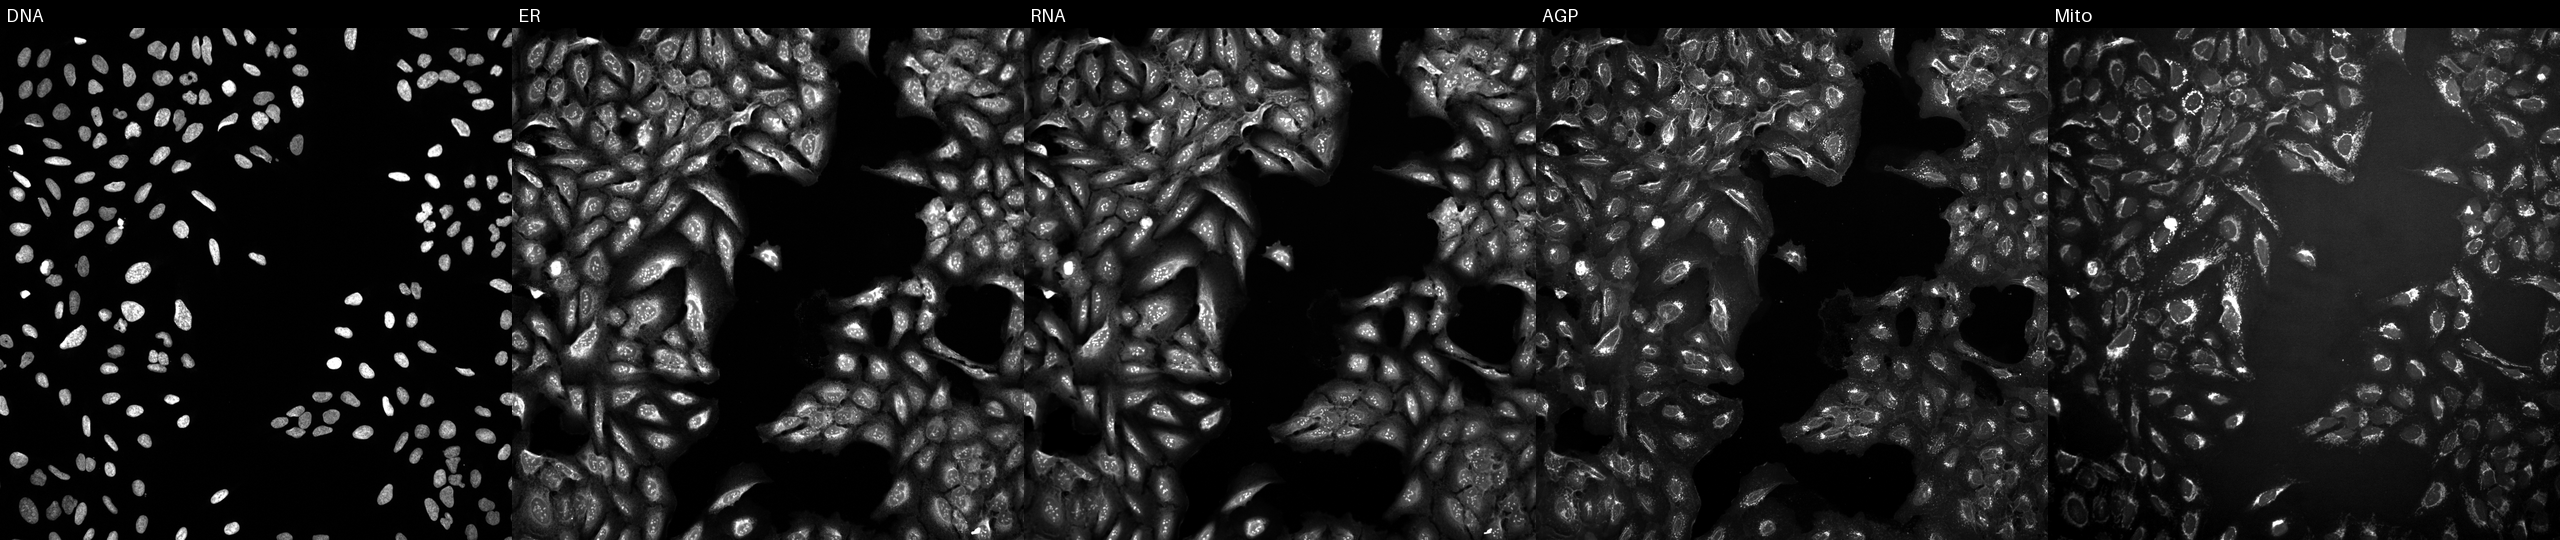
U2OS cells, Cell Painting assay, treated with DMSO vehicle only (negative control). The five panels, left to right, show DNA (nuclei); ER (endoplasmic reticulum); RNA (nucleoli and cytoplasmic RNA); AGP (actin cytoskeleton, Golgi, and plasma membrane); Mito (mitochondria). Each panel is percentile-stretched 16-bit fluorescence.